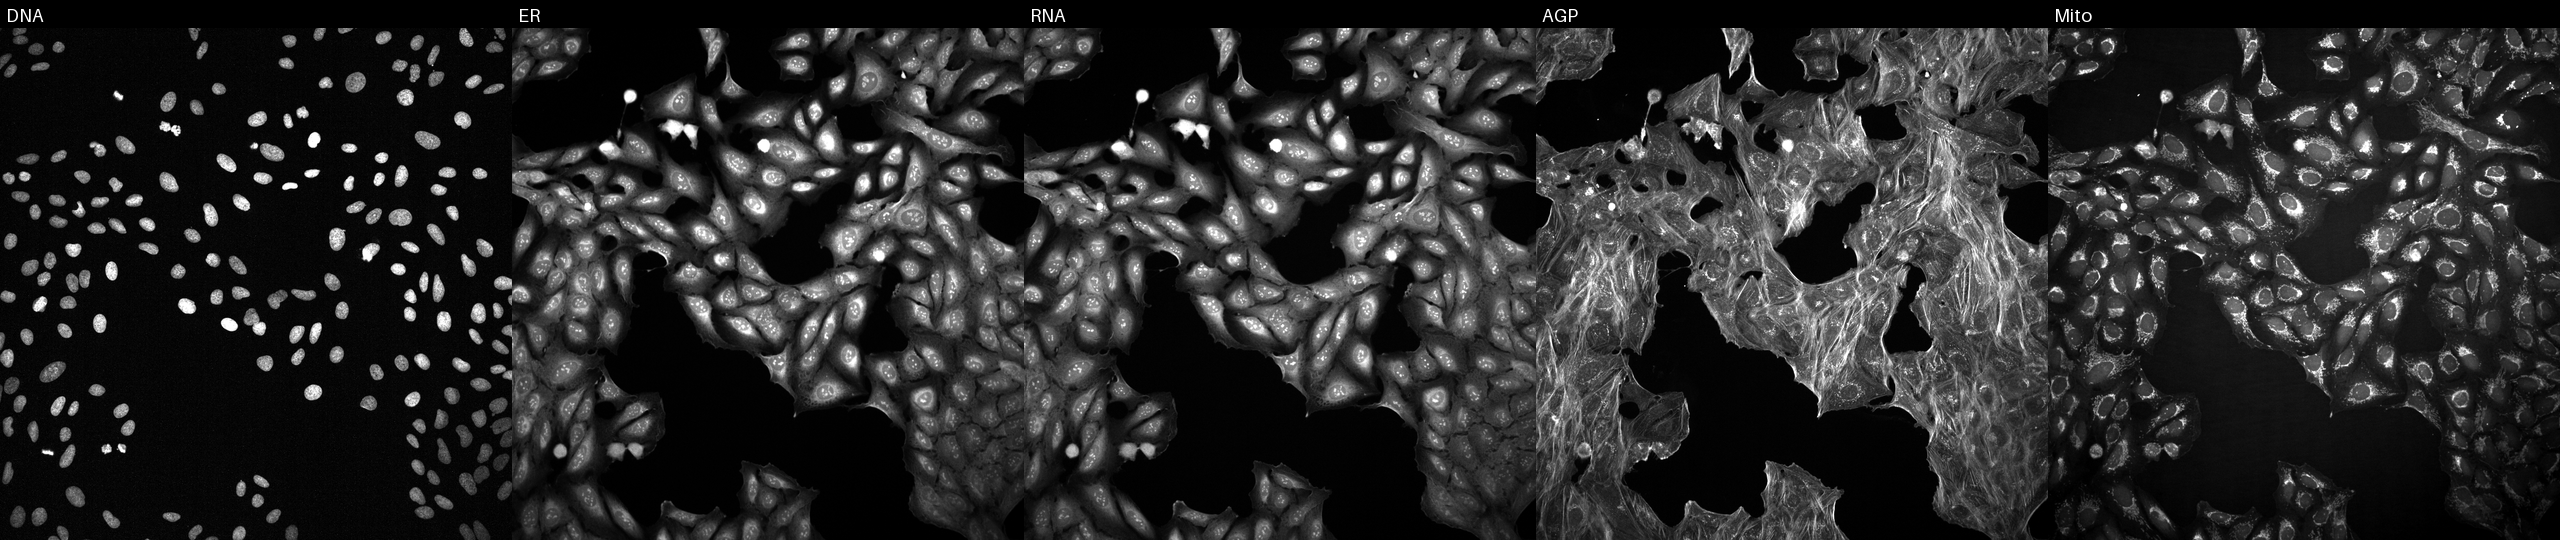
JUMP Cell Painting — TARGET2 plate. U2OS cells treated with DMSO vehicle only (negative control) (JUMP id JCP2022_033924). The five panels, left to right, show DNA, ER, RNA, AGP, and Mito.